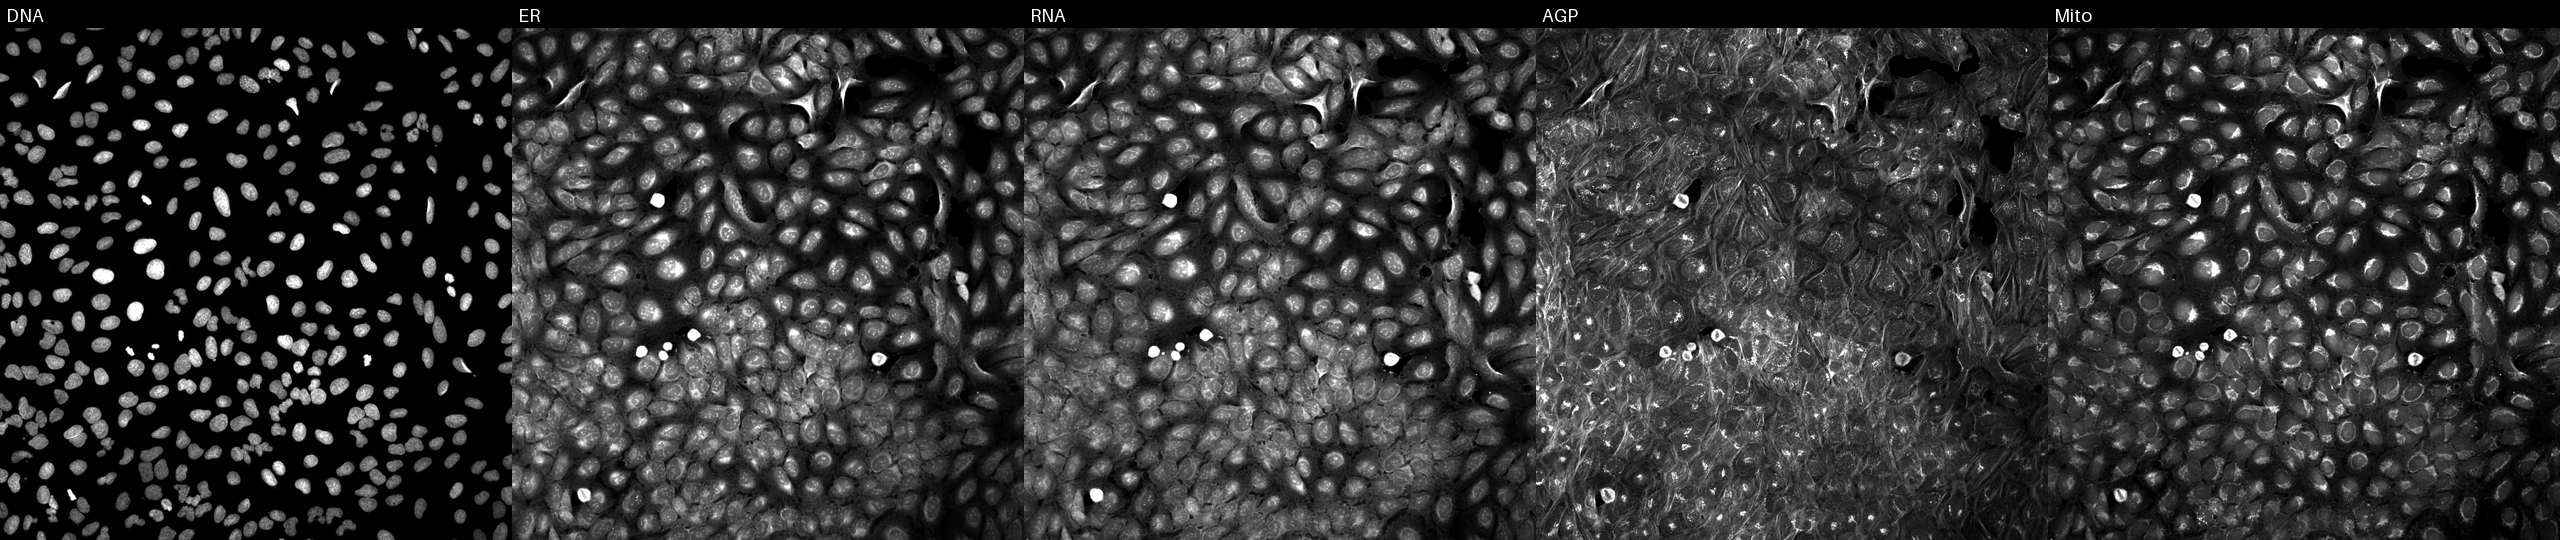
This image strip shows the five Cell Painting channels for a single field of U2OS cells exposed to DMSO alone as a negative control (JUMP id JCP2022_033924). Panels show, left to right, DNA, ER, RNA, AGP, and Mito. Source 5, plate APTJUM106, well A23.